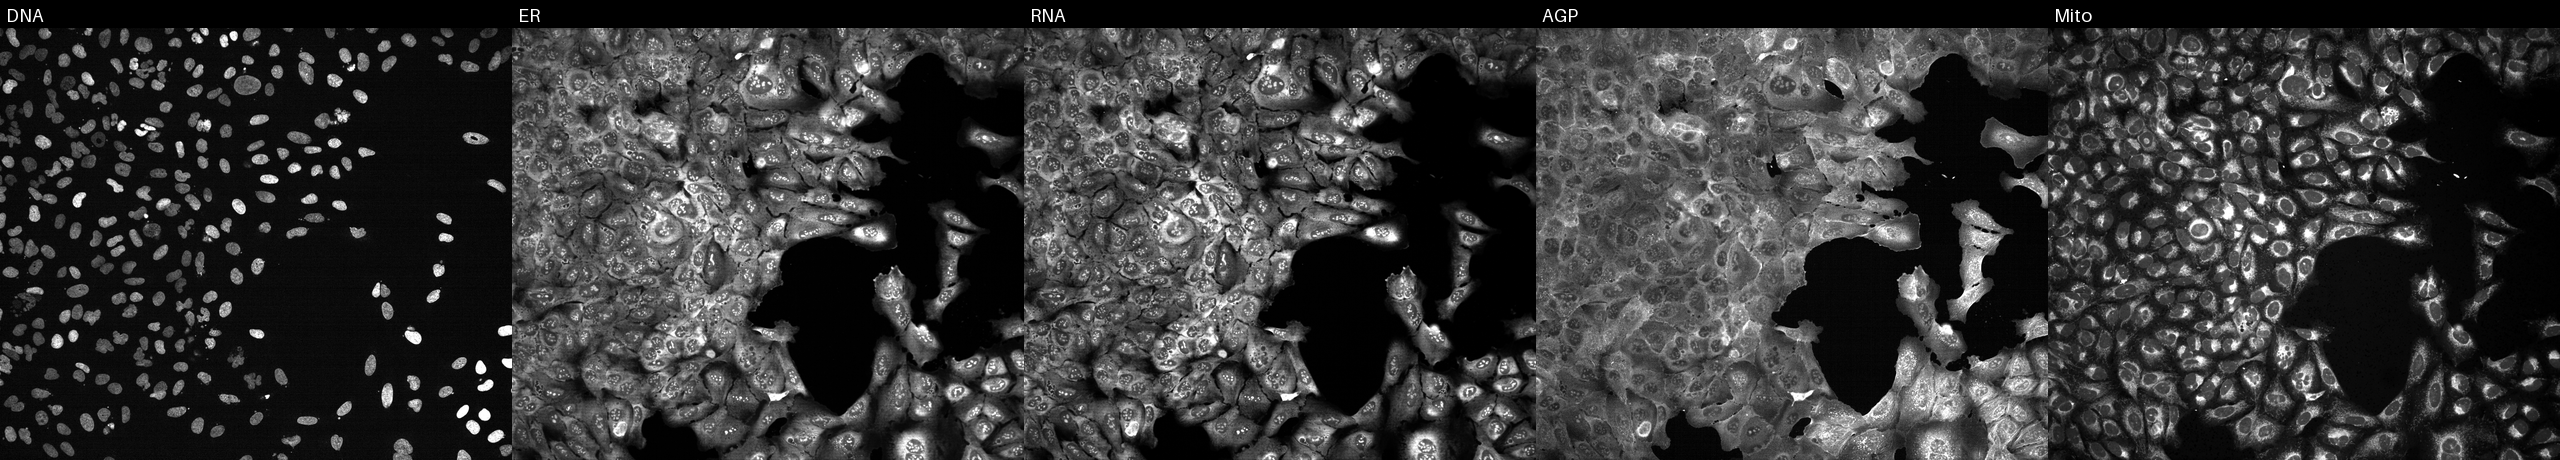
This image strip shows the five Cell Painting channels for a single field of U2OS cells following CRISPR knockout of TUBG1 (JUMP id JCP2022_807400). Panels show, left to right, DNA, ER, RNA, AGP, and Mito. Source 13, plate CP-CC9-R3-02, well C05.